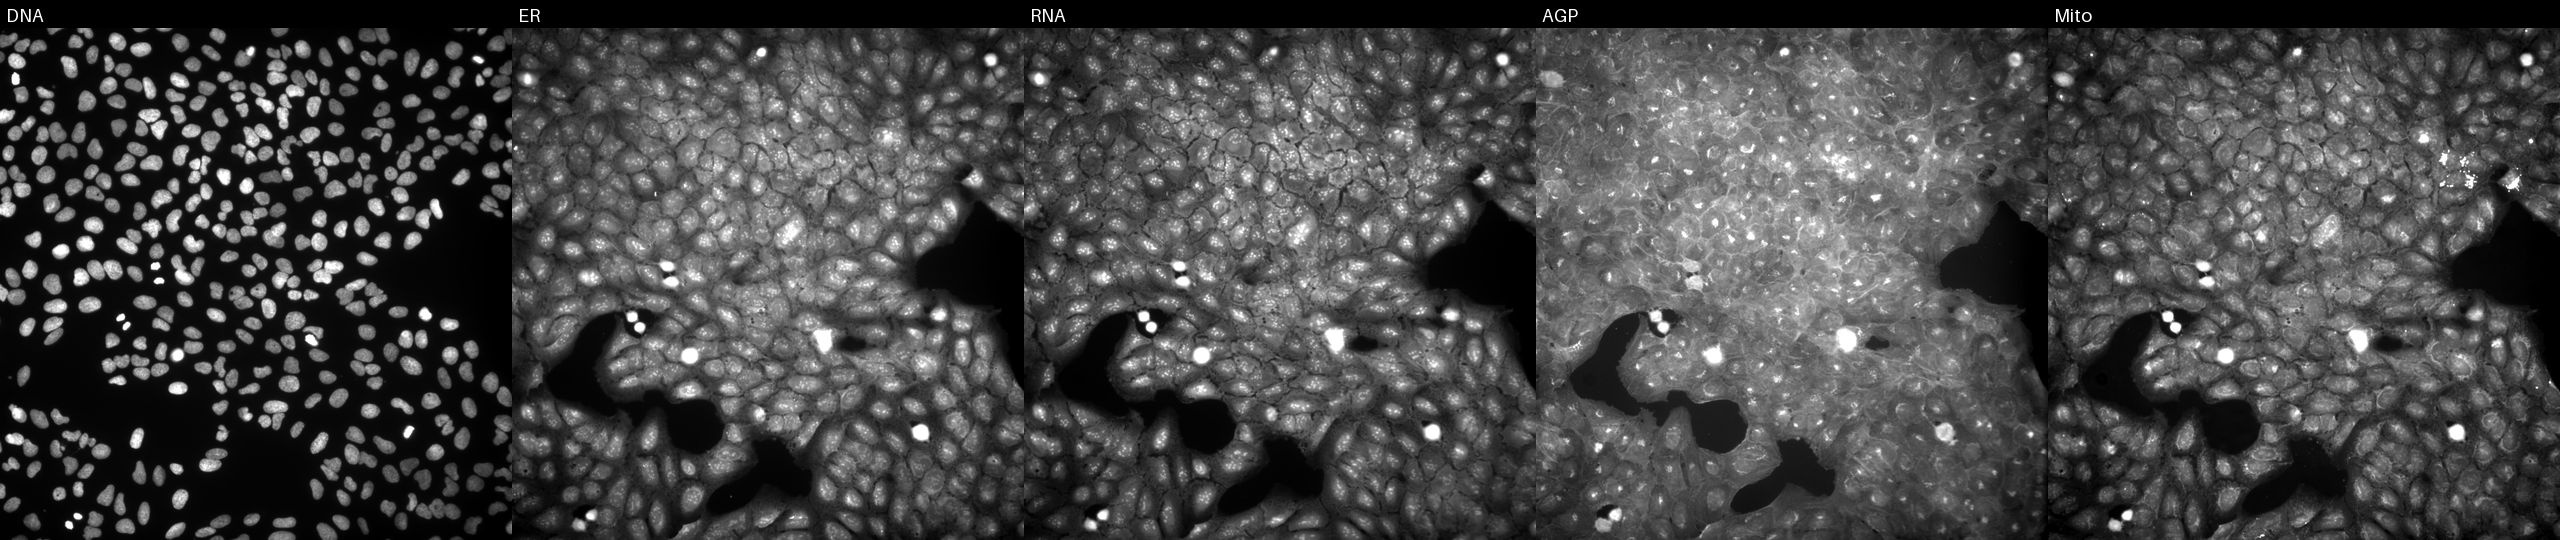
U2OS cells, Cell Painting assay, perturbed with a small-molecule compound (InChIKey NKKZIQKCPFGHBK-UHFFFAOYSA-N). Panels show, left to right, Hoechst 33342, concanavalin A, SYTO 14, phalloidin and WGA, MitoTracker. Each panel is percentile-stretched 16-bit fluorescence. Source 9, plate GR00003381, well K33.